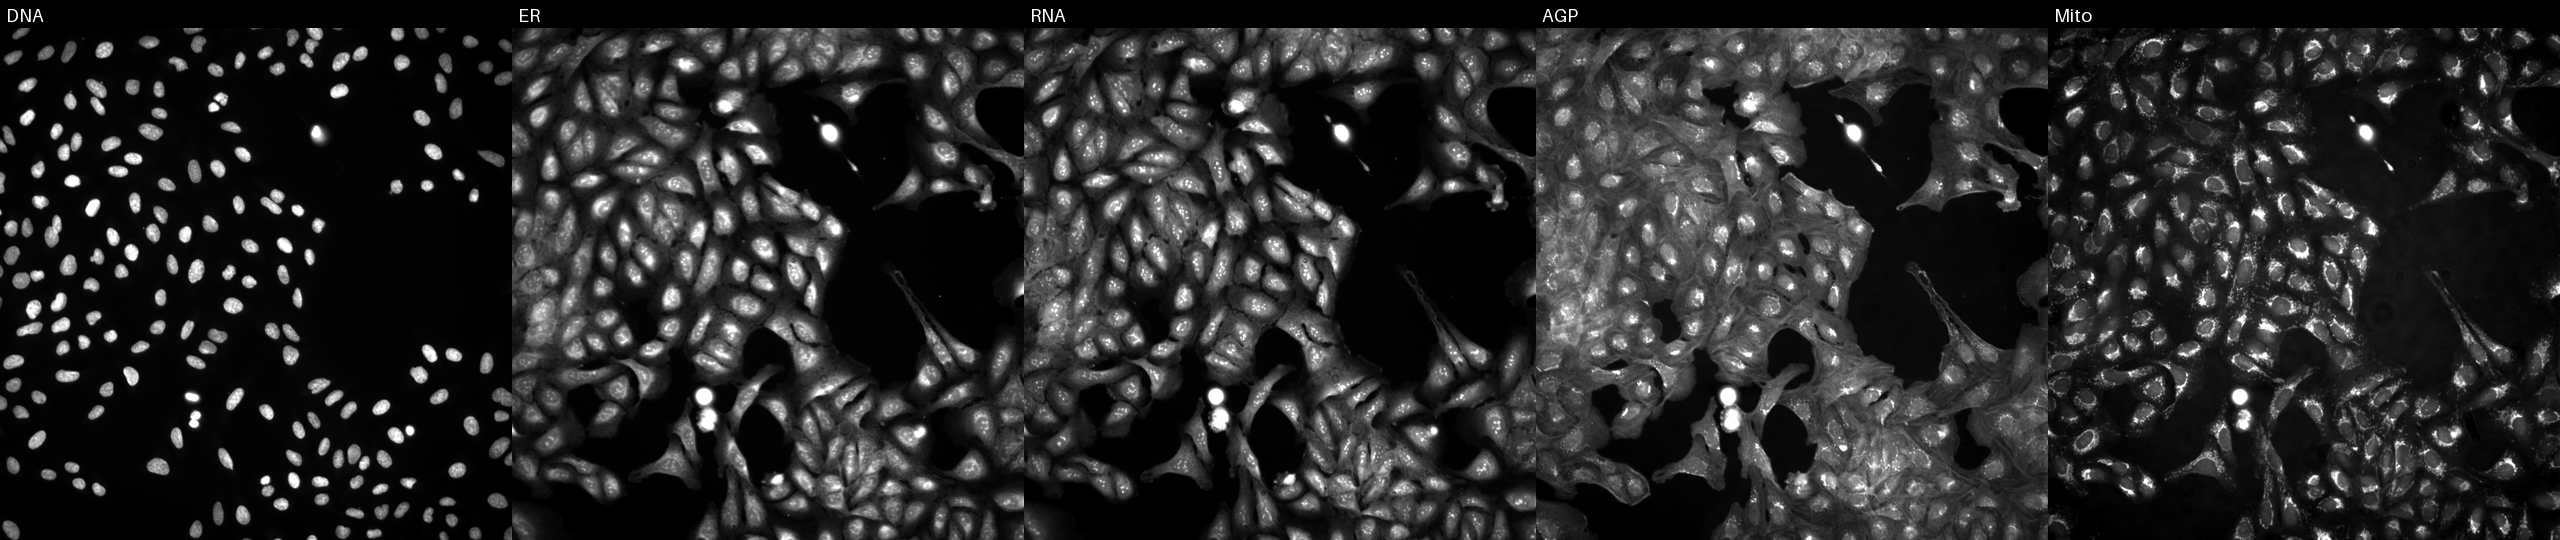
Five-channel Cell Painting image of U2OS cells untreated (empty-well control) (JUMP id JCP2022_999999). Channels (left→right): DNA, ER, RNA, AGP, and Mito.